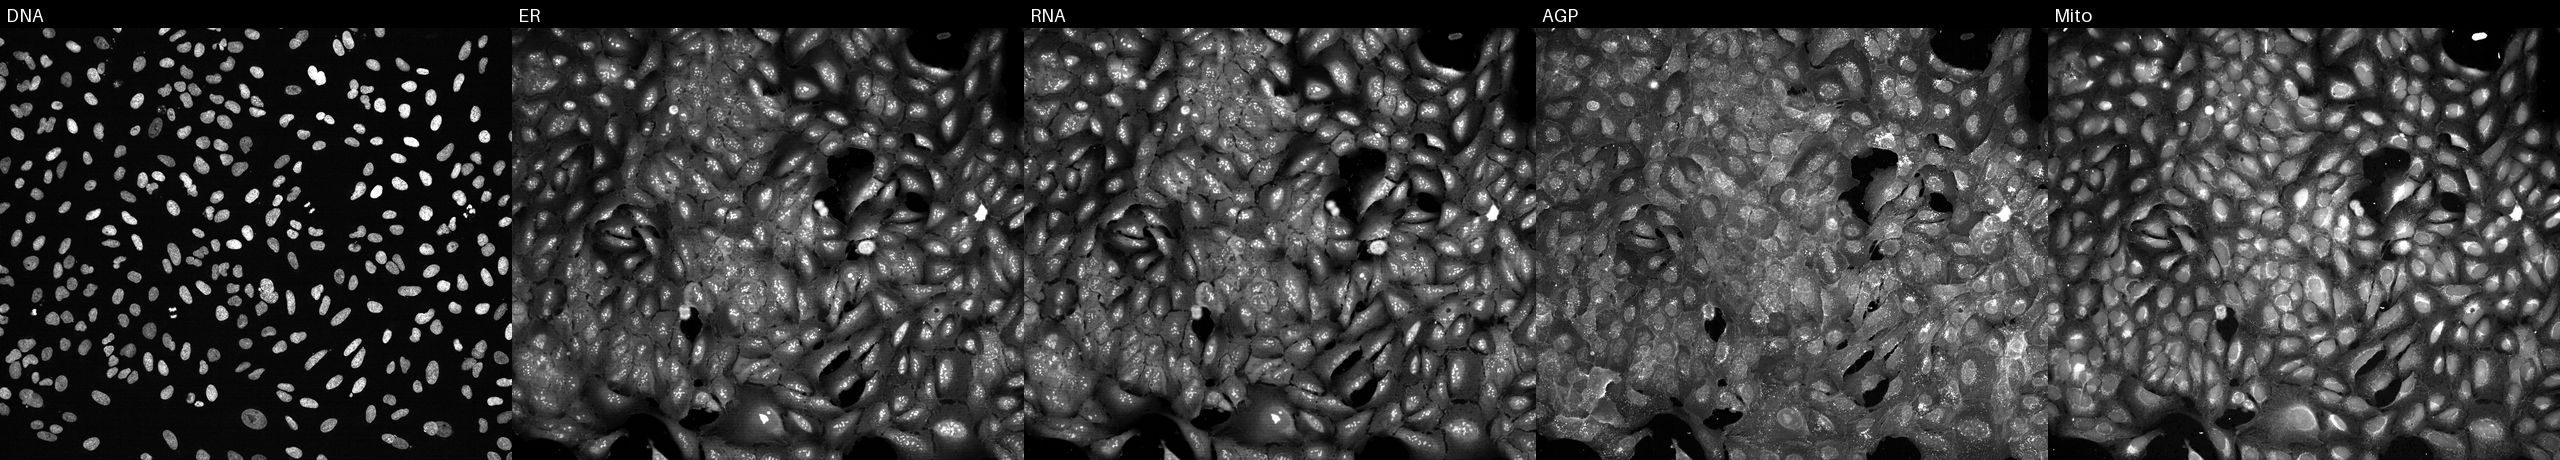
JUMP Cell Painting — CRISPR plate. U2OS cells with MOGAT1 knocked out by CRISPR (JUMP id JCP2022_804238). The five panels, left to right, show DNA (nuclei); ER (endoplasmic reticulum); RNA (nucleoli and cytoplasmic RNA); AGP (actin cytoskeleton, Golgi, and plasma membrane); Mito (mitochondria). Source 13, plate CP-CC9-R1-01, well E08.